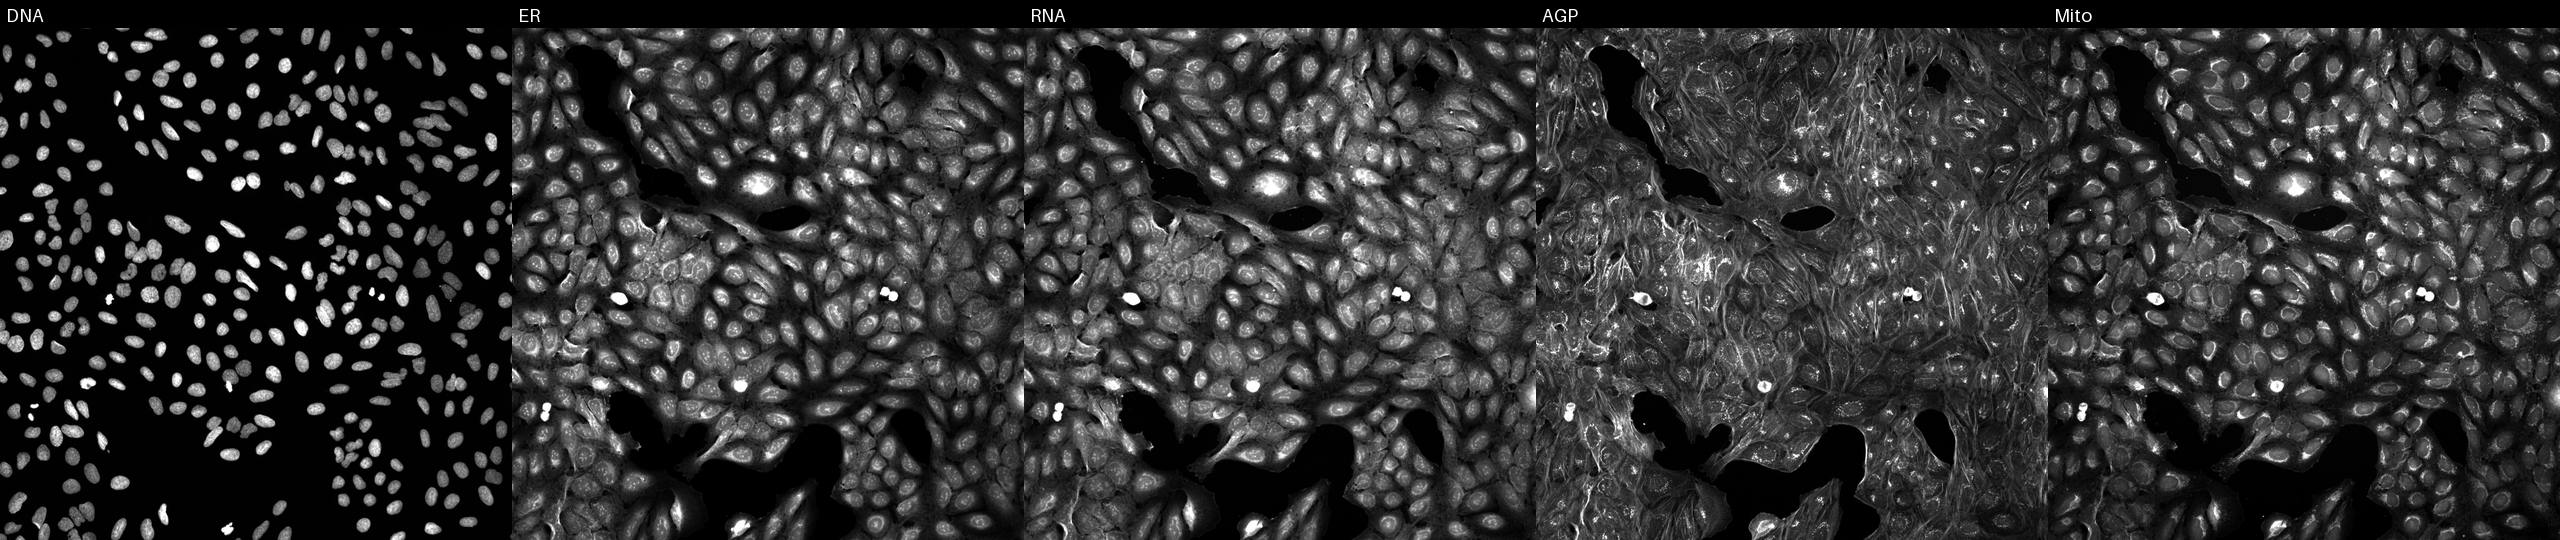
JUMP Cell Painting — COMPOUND plate. U2OS cells exposed to a small-molecule compound (InChIKey MWGFYJLUXVIOCS-UHFFFAOYSA-N). The five panels, left to right, show DNA, ER, RNA, AGP, and Mito.